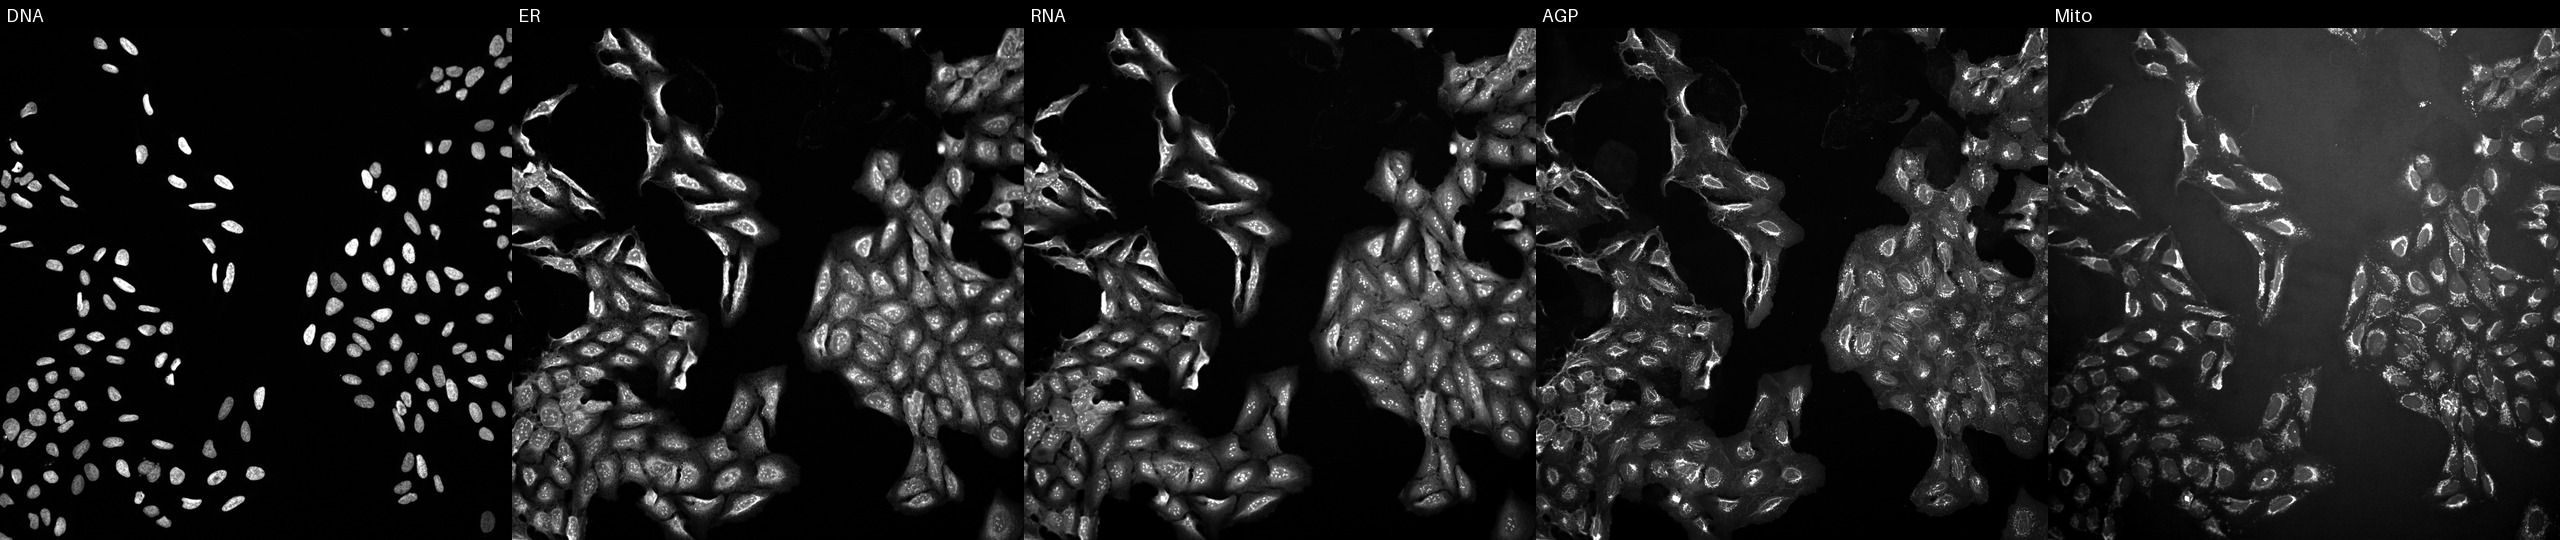
This image strip shows the five Cell Painting channels for a single field of U2OS cells perturbed with a small-molecule compound (InChIKey LLVZBTWPGQVVLW-UHFFFAOYSA-N) (JUMP id JCP2022_050271). The five panels, left to right, show DNA, ER, RNA, AGP, and Mito. Source 10, plate Dest210803-153958, well E12.